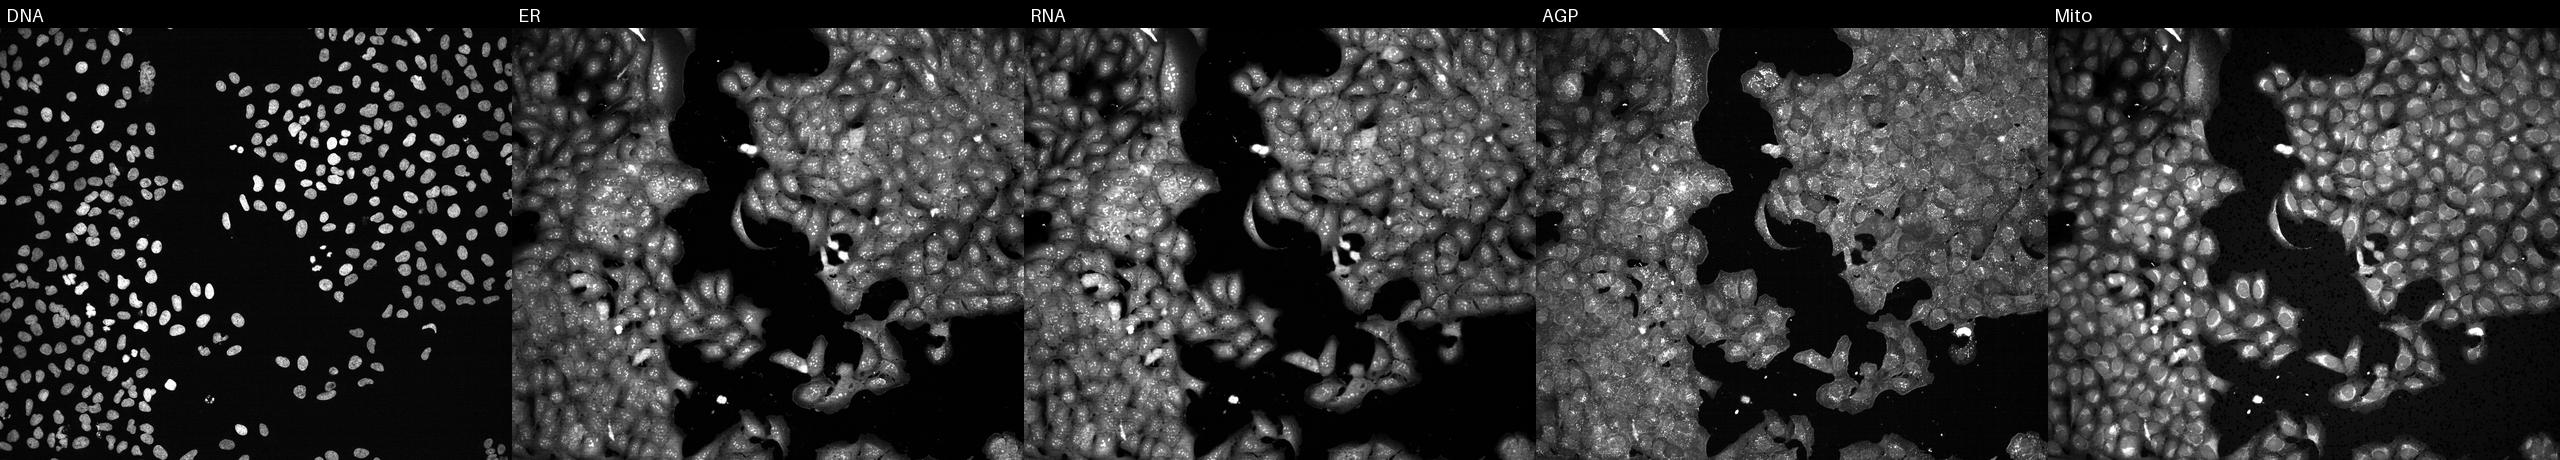
High-content fluorescence microscopy (Cell Painting). Cell line: U2OS. Perturbation: exposed to the positive-control compound NVS-PAK1-1 (JUMP id JCP2022_064022). Panels show, left to right, DNA (nuclei); ER (endoplasmic reticulum); RNA (nucleoli and cytoplasmic RNA); AGP (actin cytoskeleton, Golgi, and plasma membrane); Mito (mitochondria).